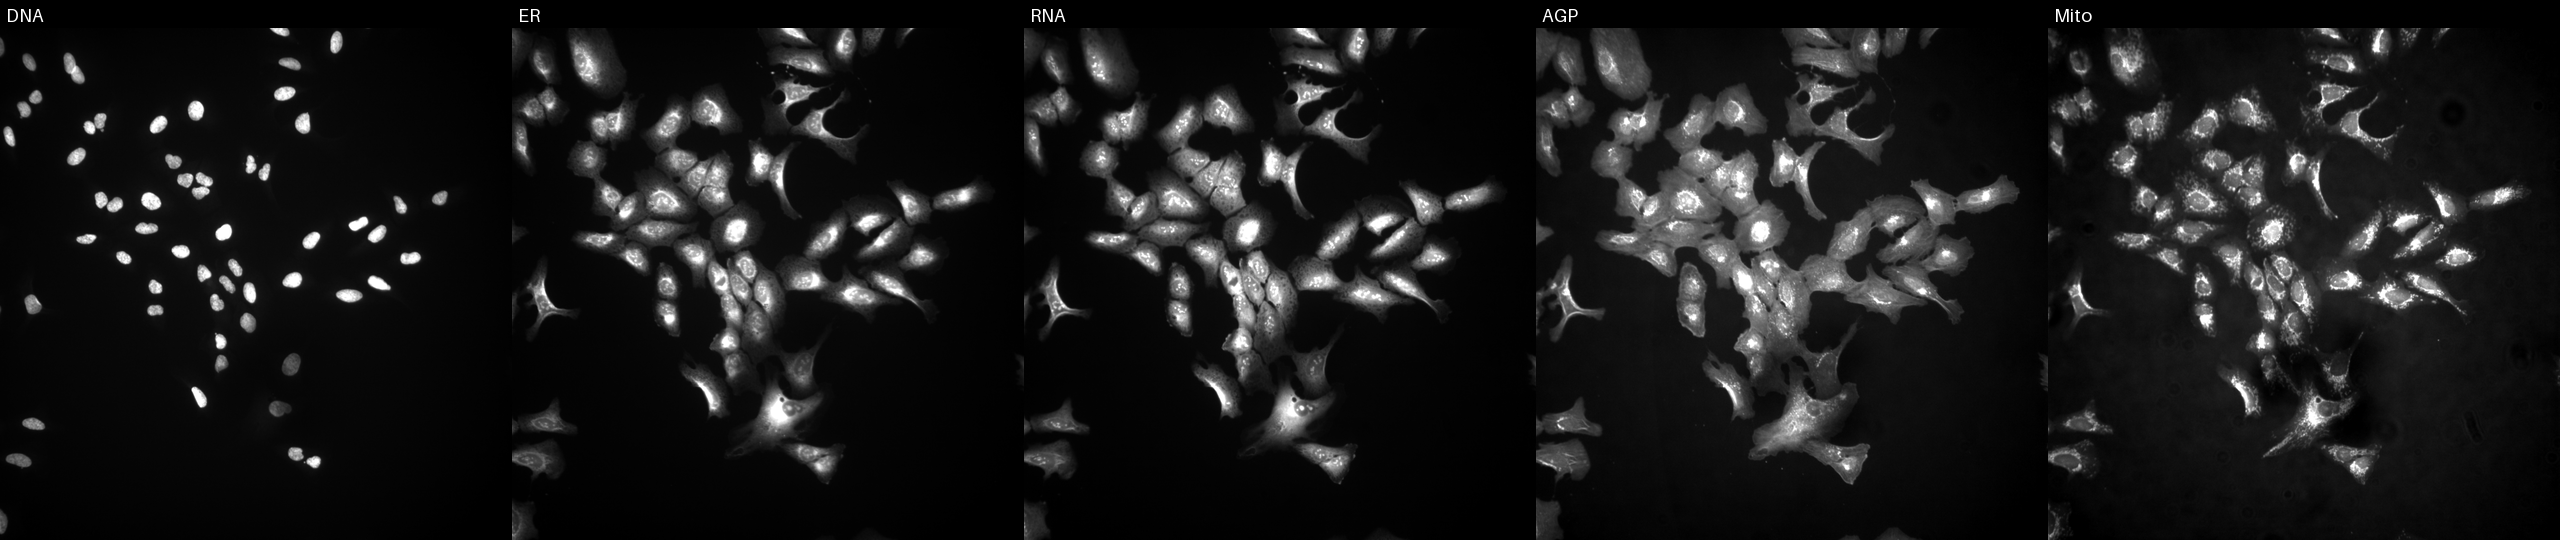
U2OS cells, Cell Painting assay, expressing eGFP (ORF positive control) (JUMP id JCP2022_915132). Channels (left→right): DNA, ER, RNA, AGP, and Mito. Each panel is percentile-stretched 16-bit fluorescence. Source 4, plate BR00124790, well O17.